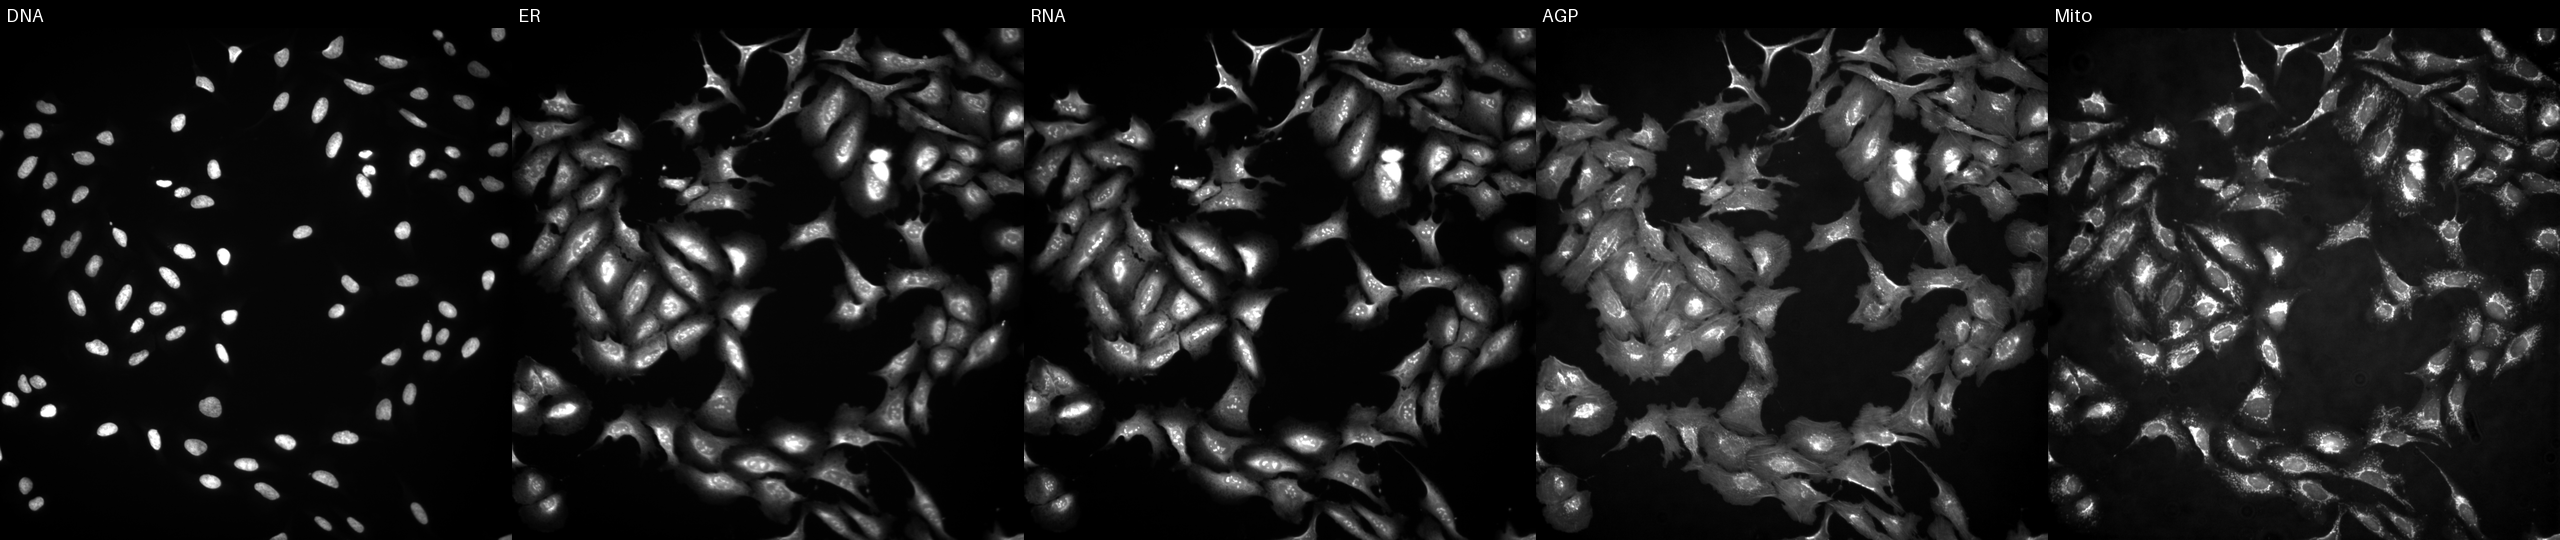
This image strip shows the five Cell Painting channels for a single field of U2OS cells expressing eGFP (ORF positive control). Panels show, left to right, DNA, ER, RNA, AGP, and Mito. Source 4, plate BR00124787, well O17.